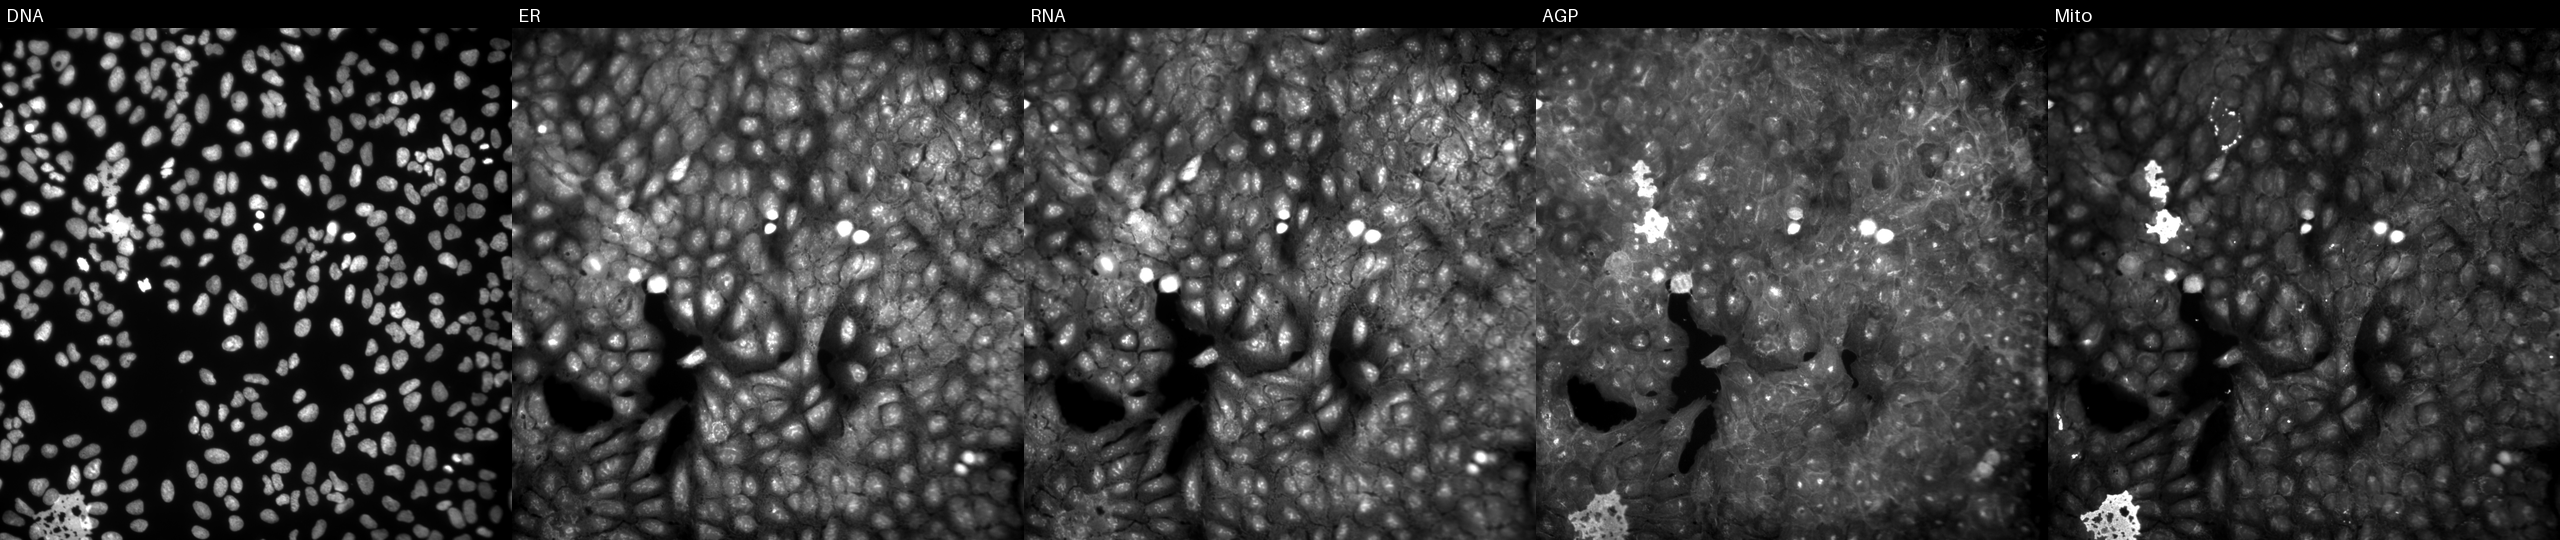
Five-channel Cell Painting image of U2OS cells perturbed with a small-molecule compound (InChIKey YNGNUHTTXYBQEY-UHFFFAOYSA-N). The five panels, left to right, show DNA, ER, RNA, AGP, and Mito.